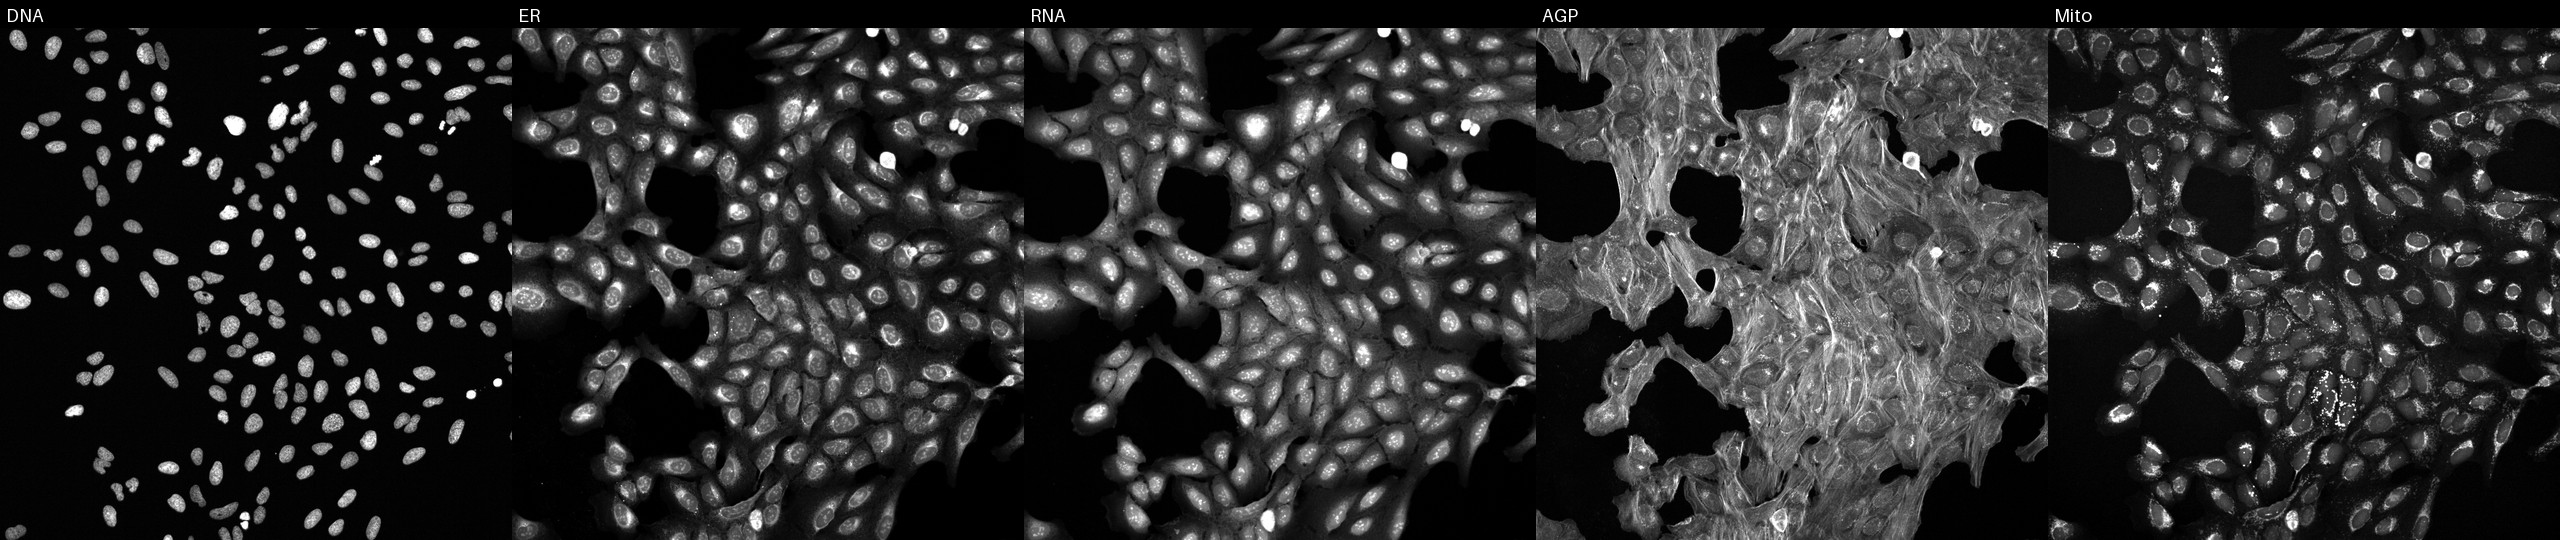
This image strip shows the five Cell Painting channels for a single field of U2OS cells exposed to a small-molecule compound (InChIKey KGDNIRQXBNDKMI-UHFFFAOYSA-N) [SMILES: COCCCN=c1[nH]cnc2c1nc1n2CCCCC1] (JUMP id JCP2022_044412). Channels (left→right): Hoechst 33342, concanavalin A, SYTO 14, phalloidin and WGA, MitoTracker. Source 6, plate 110000293083, well B17.